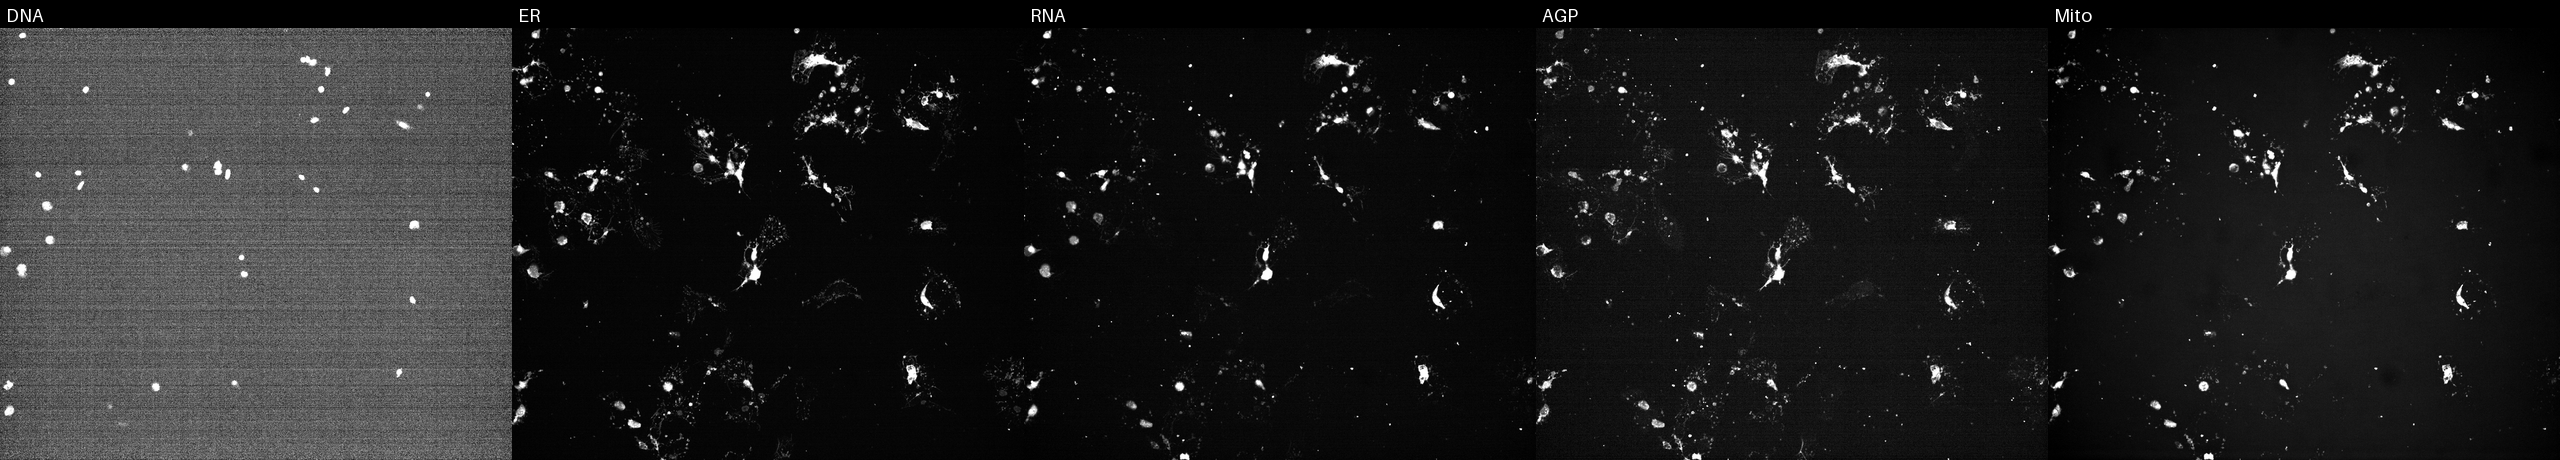
Panels show, left to right, DNA (nuclei); ER (endoplasmic reticulum); RNA (nucleoli and cytoplasmic RNA); AGP (actin cytoskeleton, Golgi, and plasma membrane); Mito (mitochondria). U2OS osteosarcoma cells exposed to a small-molecule compound (InChIKey PBCZSGKMGDDXIJ-UHFFFAOYSA-N) [SMILES: CNC1CC2OC(C)(C1OC)n1c3ccccc3c3c4c(c5c6ccccc6n2c5c31)C(=O)NC4O]. Cell Painting assay, JUMP-CP dataset.